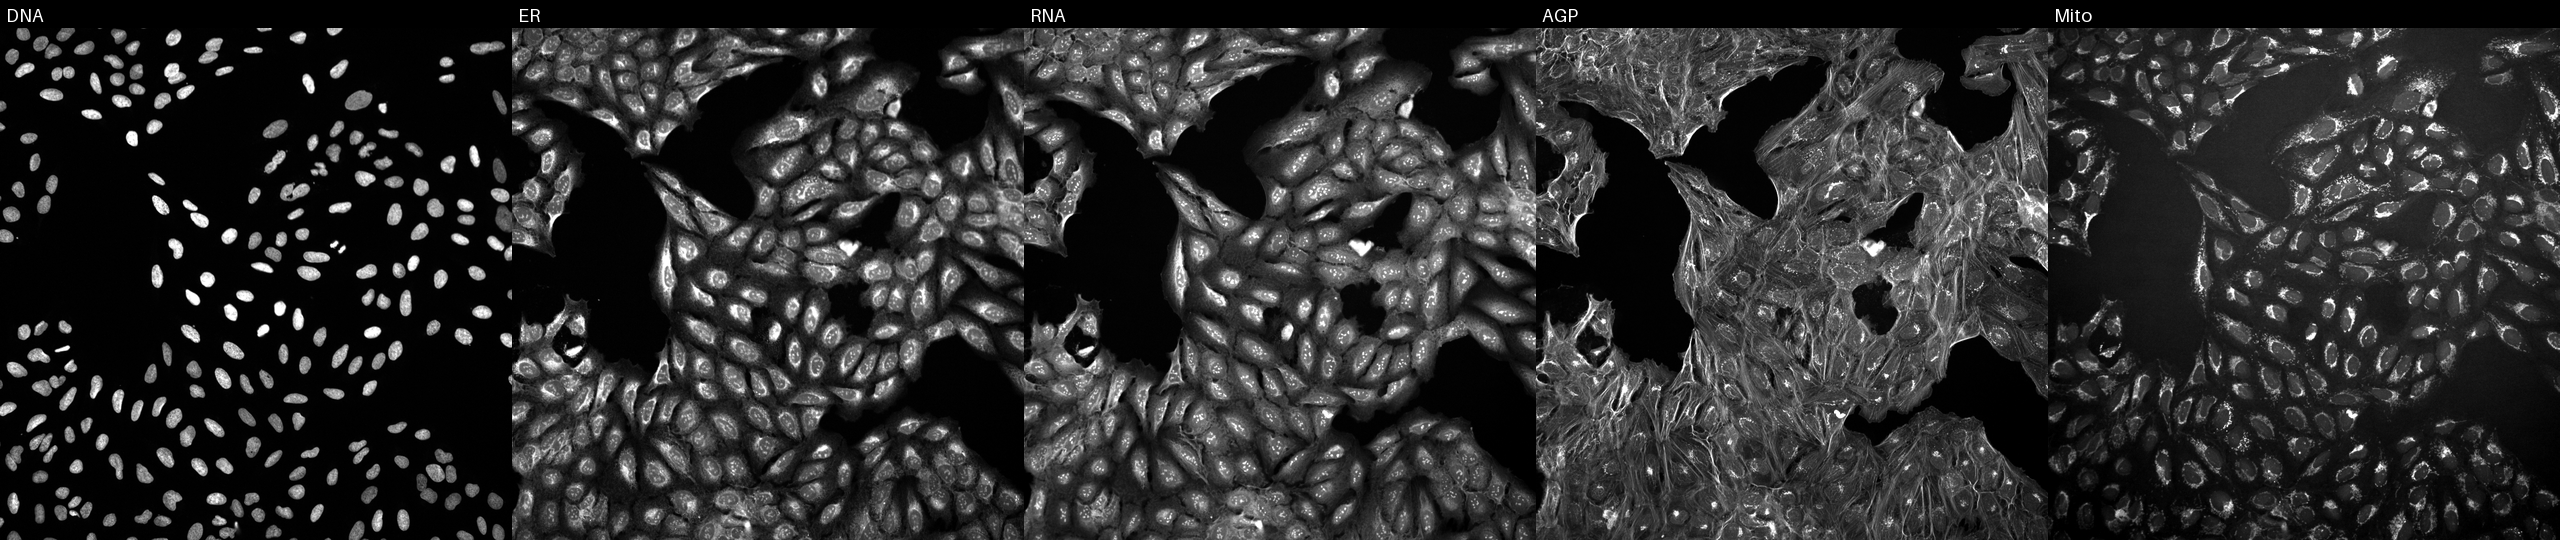
This image strip shows the five Cell Painting channels for a single field of U2OS cells treated with a small-molecule compound (InChIKey RLHMXOTYMHPTAW-UHFFFAOYSA-N) (JUMP id JCP2022_079106). Panels show, left to right, DNA (nuclei); ER (endoplasmic reticulum); RNA (nucleoli and cytoplasmic RNA); AGP (actin cytoskeleton, Golgi, and plasma membrane); Mito (mitochondria). Source 10, plate Dest210531-152324, well E07.